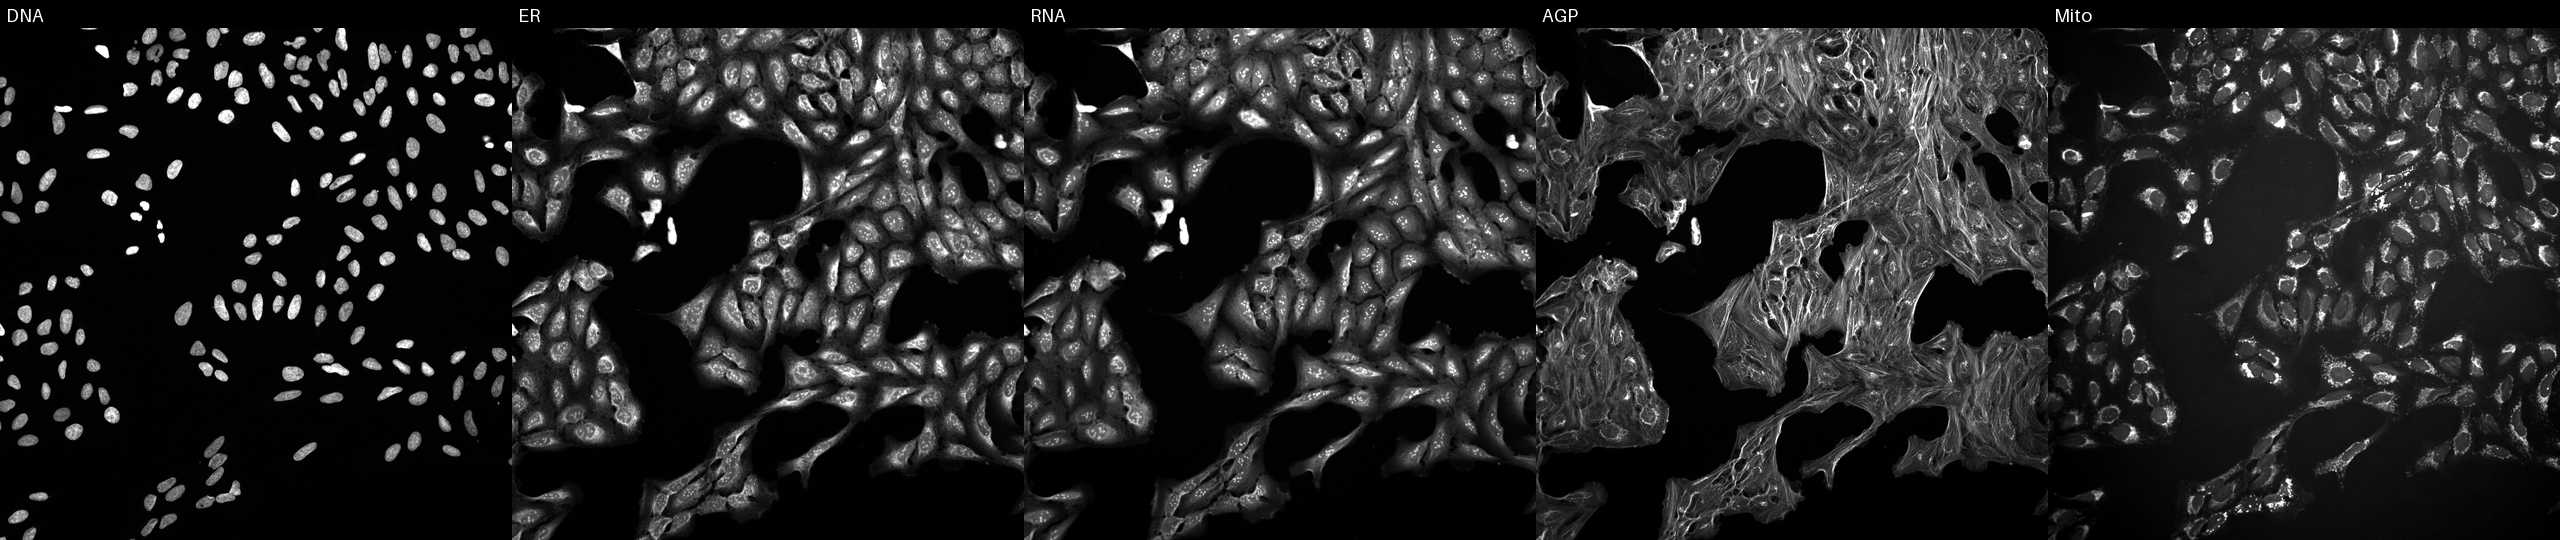
U2OS cells, Cell Painting assay, treated with DMSO vehicle only (negative control). The five panels, left to right, show DNA, ER, RNA, AGP, and Mito. Each panel is percentile-stretched 16-bit fluorescence. Source 10, plate Dest210727-153003, well H06.